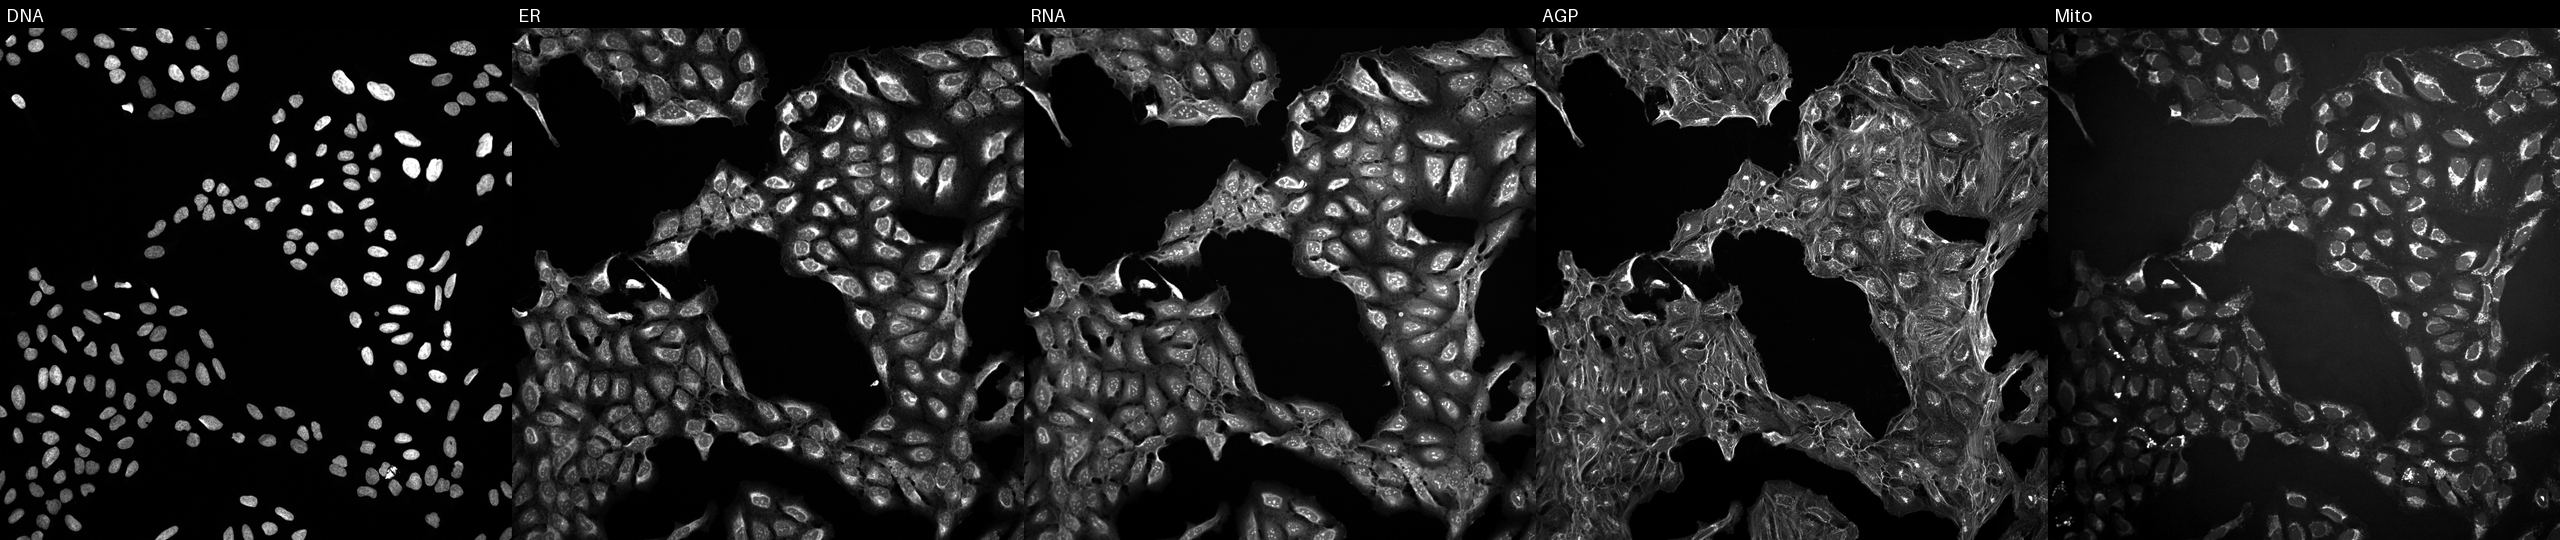
JUMP Cell Painting — COMPOUND plate. U2OS cells perturbed with a small-molecule compound (InChIKey UDLNAKGEMJBSTF-UHFFFAOYSA-N). From left to right: DNA (nuclei); ER (endoplasmic reticulum); RNA (nucleoli and cytoplasmic RNA); AGP (actin cytoskeleton, Golgi, and plasma membrane); Mito (mitochondria).